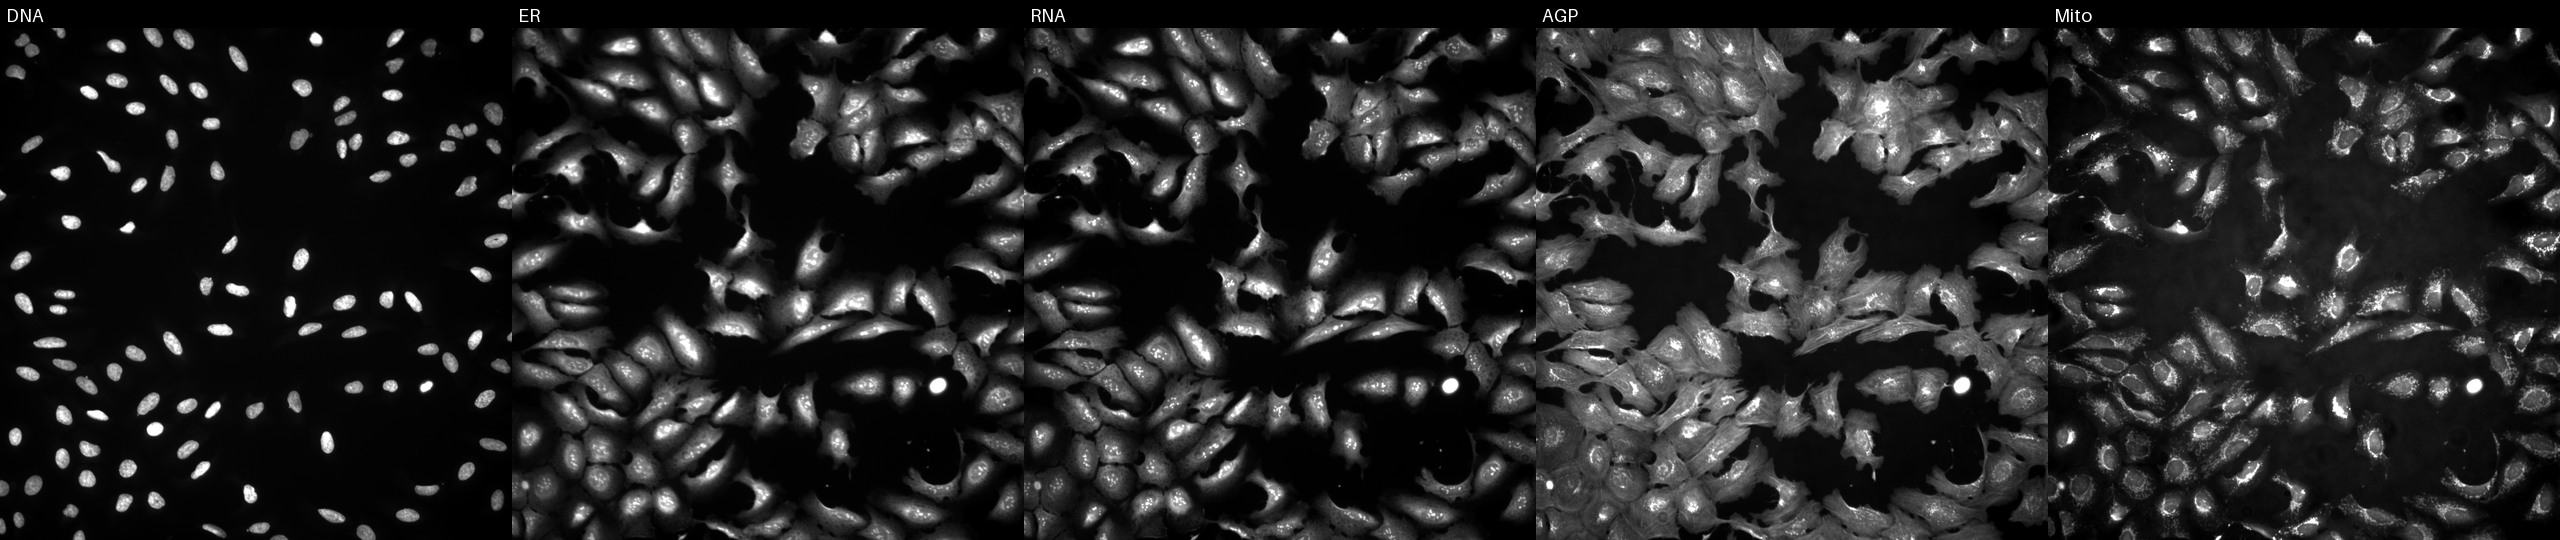
High-content fluorescence microscopy (Cell Painting). Cell line: U2OS. Perturbation: overexpressing SPRYD4 via ORF transduction (JUMP id JCP2022_905008). Channels (left→right): DNA (nuclei); ER (endoplasmic reticulum); RNA (nucleoli and cytoplasmic RNA); AGP (actin cytoskeleton, Golgi, and plasma membrane); Mito (mitochondria).